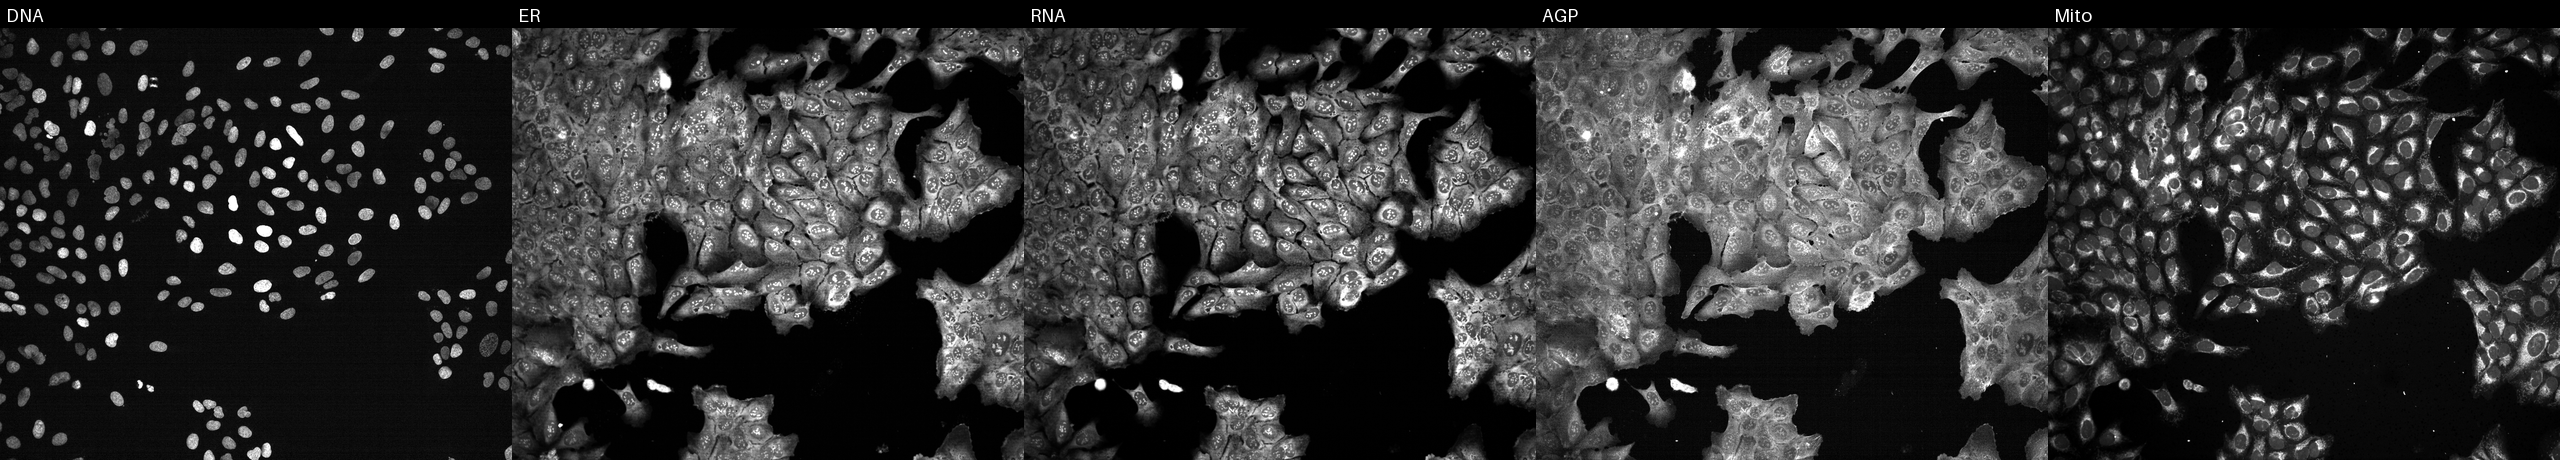
JUMP Cell Painting — CRISPR plate. U2OS cells CRISPR-edited to disrupt SRR. From left to right: DNA (nuclei); ER (endoplasmic reticulum); RNA (nucleoli and cytoplasmic RNA); AGP (actin cytoskeleton, Golgi, and plasma membrane); Mito (mitochondria). Source 13, plate CP-CC9-R3-01, well F16.